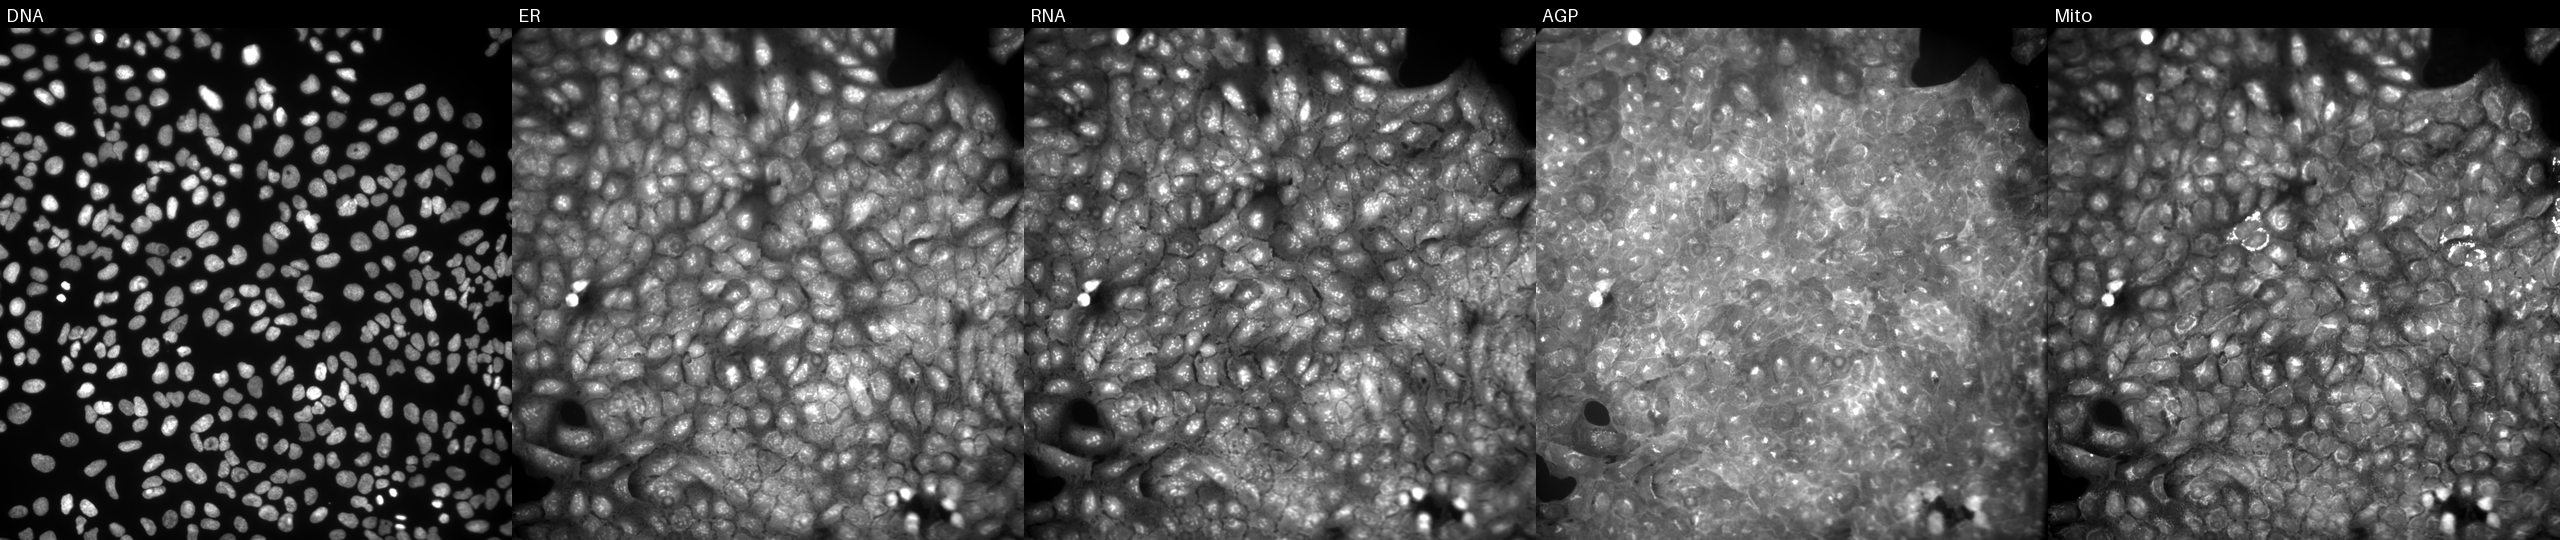
From left to right: DNA, ER, RNA, AGP, and Mito. U2OS osteosarcoma cells treated with a small-molecule compound (InChIKey SRCLAYCPVSNXCU-UHFFFAOYSA-N) (JUMP id JCP2022_085096). Cell Painting assay, JUMP-CP dataset. Source 9, plate GR00003382, well Y37.